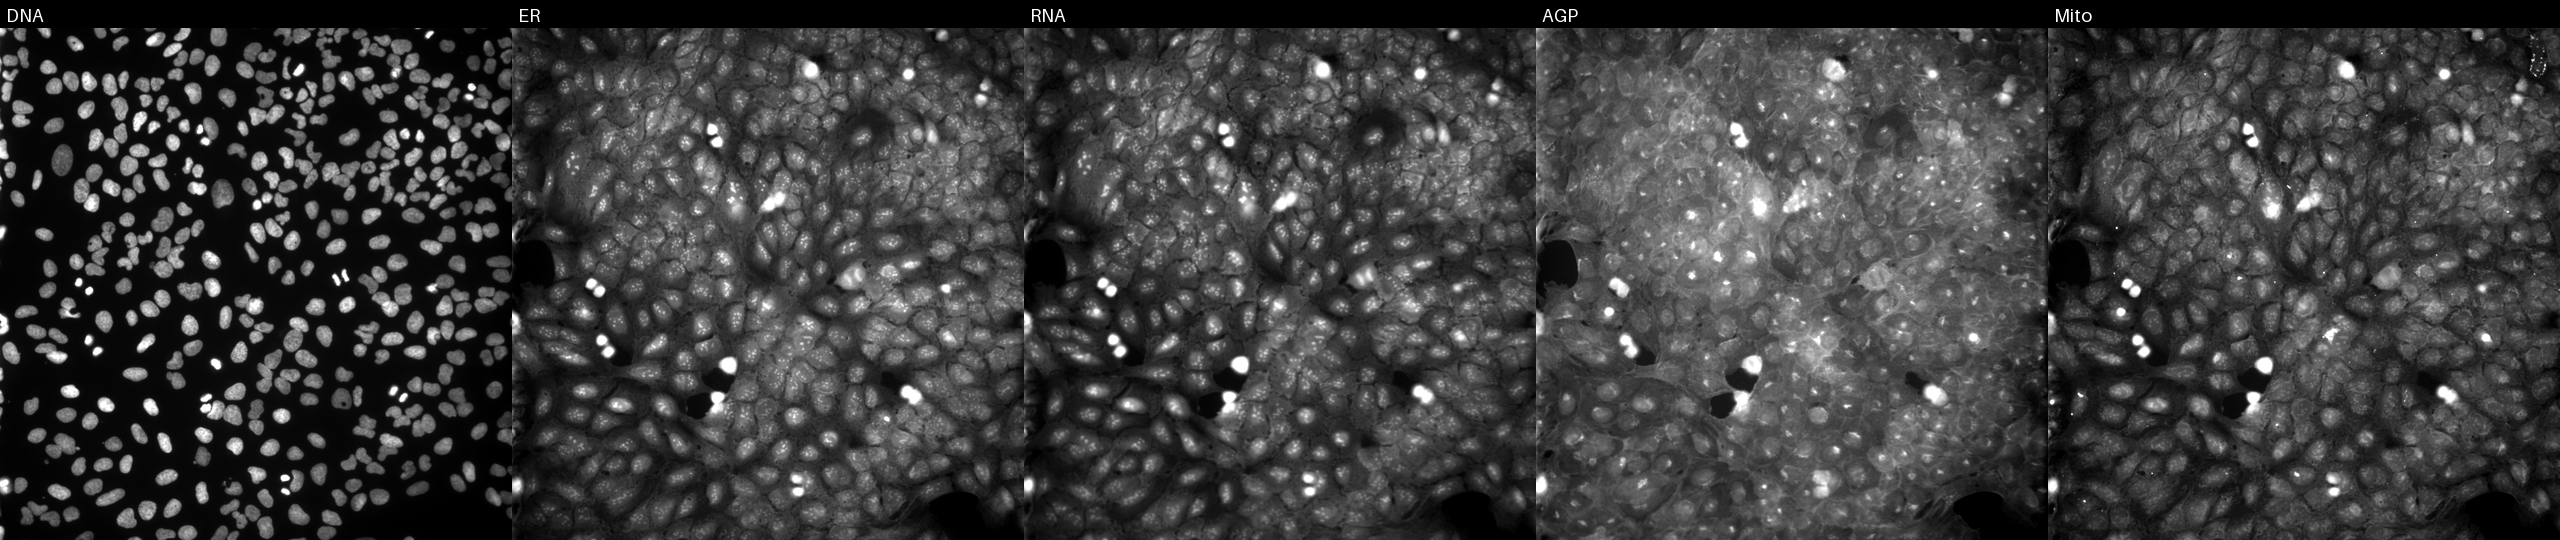
Five-channel Cell Painting image of U2OS cells perturbed with a small-molecule compound [SMILES: Cc1ccc(Cc2sc(=Nc3ccccn3)[nH]c2O)cc1]. Panels show, left to right, DNA (nuclei); ER (endoplasmic reticulum); RNA (nucleoli and cytoplasmic RNA); AGP (actin cytoskeleton, Golgi, and plasma membrane); Mito (mitochondria).